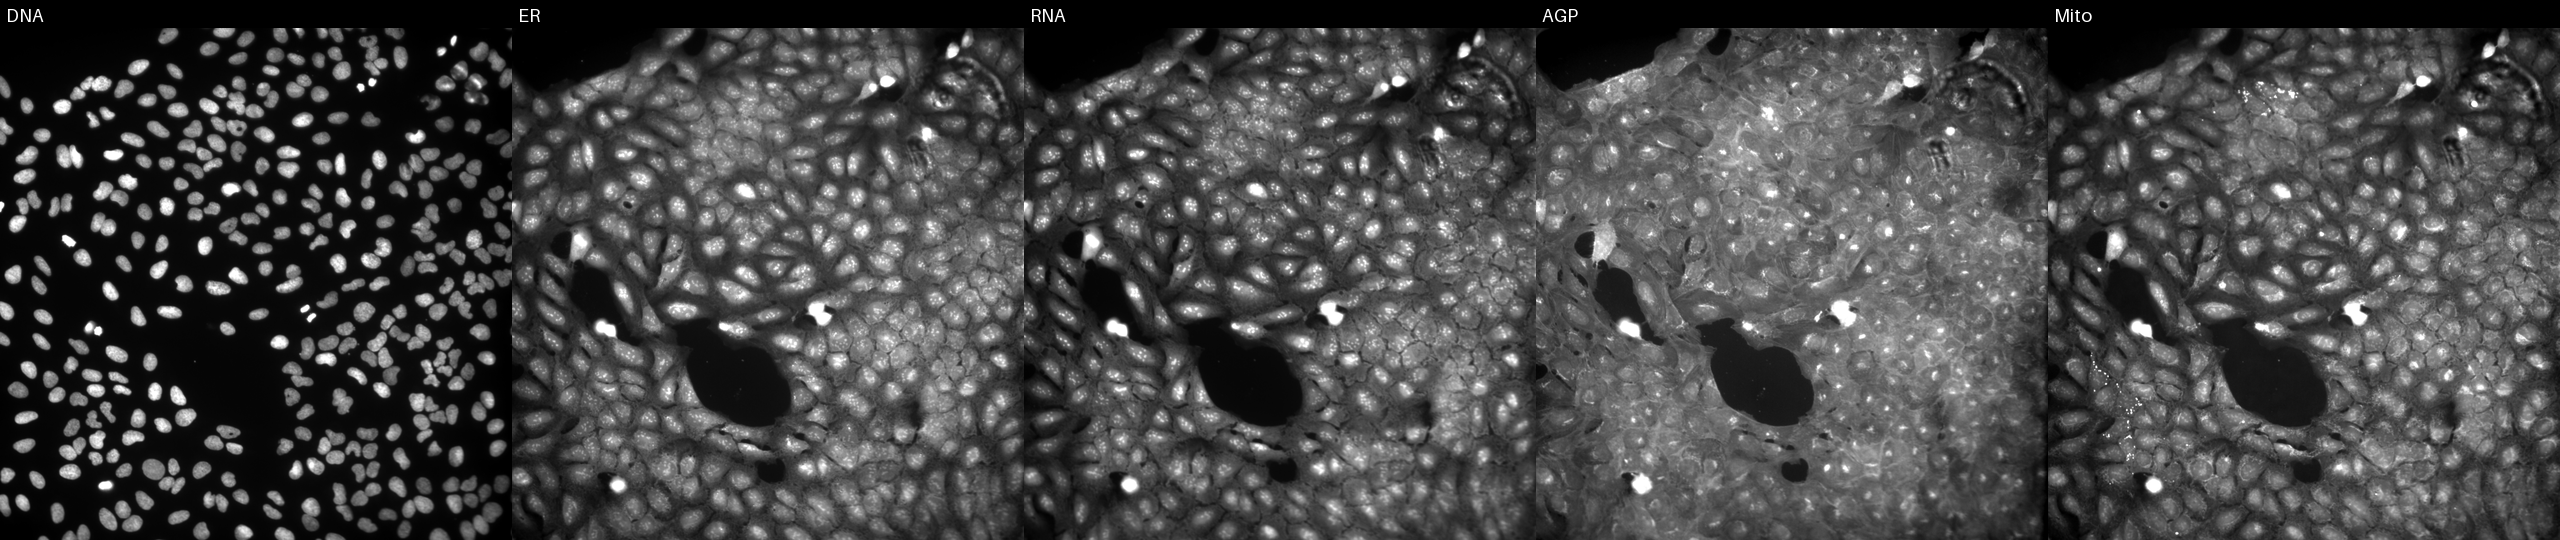
U2OS cells, Cell Painting assay, exposed to a small-molecule compound (InChIKey CXZVVLBNAWTVQU-UHFFFAOYSA-N) (JUMP id JCP2022_014157). Channels (left→right): Hoechst 33342, concanavalin A, SYTO 14, phalloidin and WGA, MitoTracker. Each panel is percentile-stretched 16-bit fluorescence.